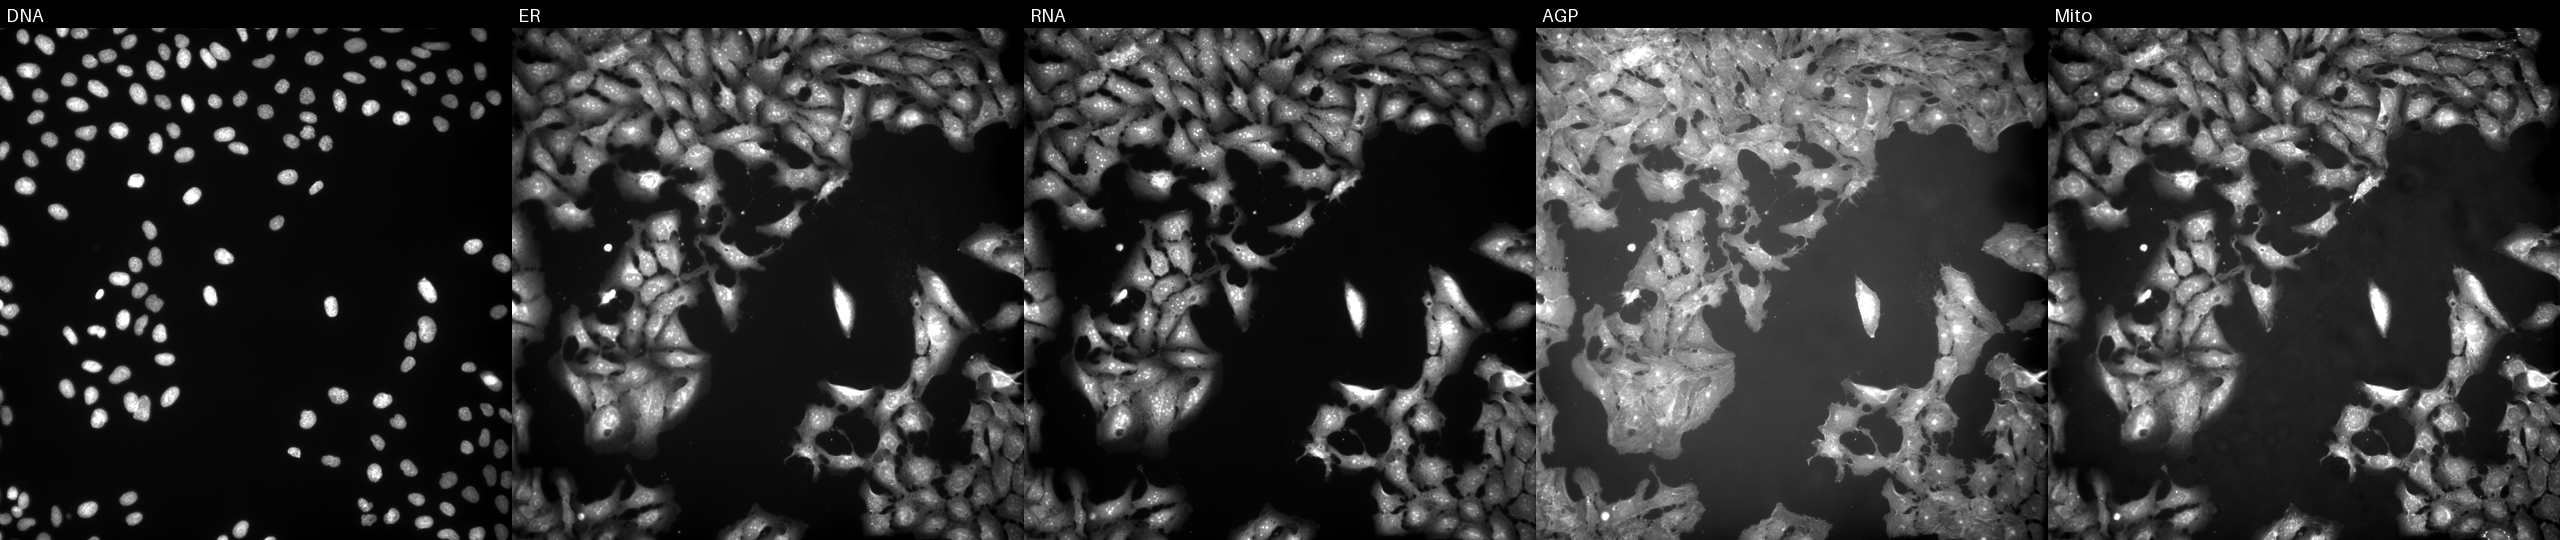
U2OS cells, Cell Painting assay, treated with FK-866 (positive-control compound) (JUMP id JCP2022_046054). Panels show, left to right, DNA, ER, RNA, AGP, and Mito. Each panel is percentile-stretched 16-bit fluorescence.